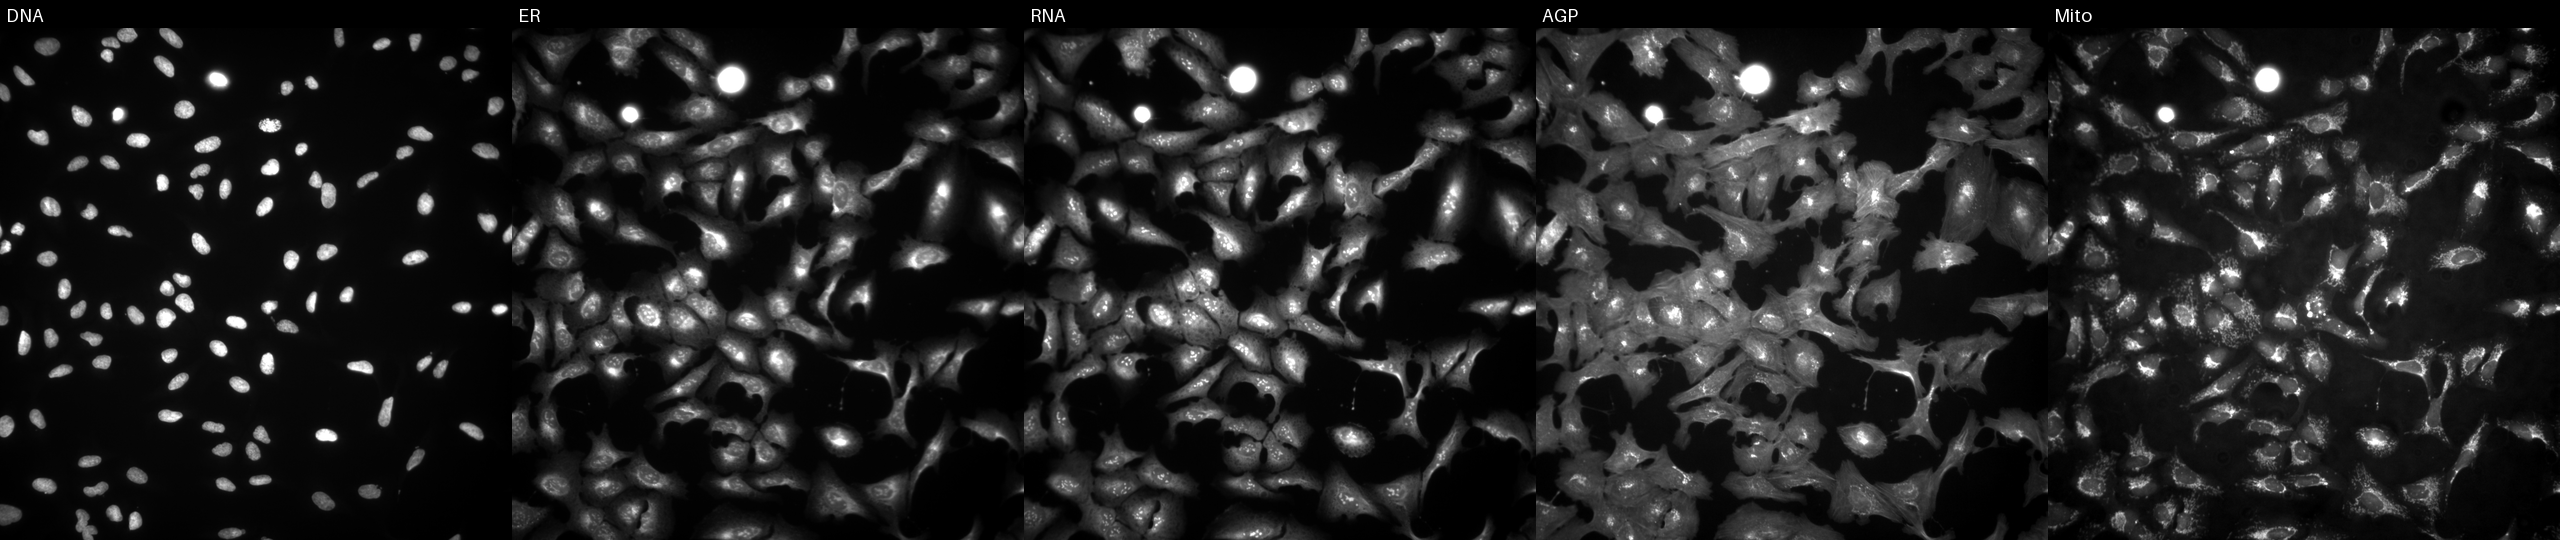
High-content fluorescence microscopy (Cell Painting). Cell line: U2OS. Perturbation: overexpressing MIR503HG via ORF transduction (JUMP id JCP2022_911991). The five panels, left to right, show DNA (nuclei); ER (endoplasmic reticulum); RNA (nucleoli and cytoplasmic RNA); AGP (actin cytoskeleton, Golgi, and plasma membrane); Mito (mitochondria). Source 4, plate BR00123509, well N23.